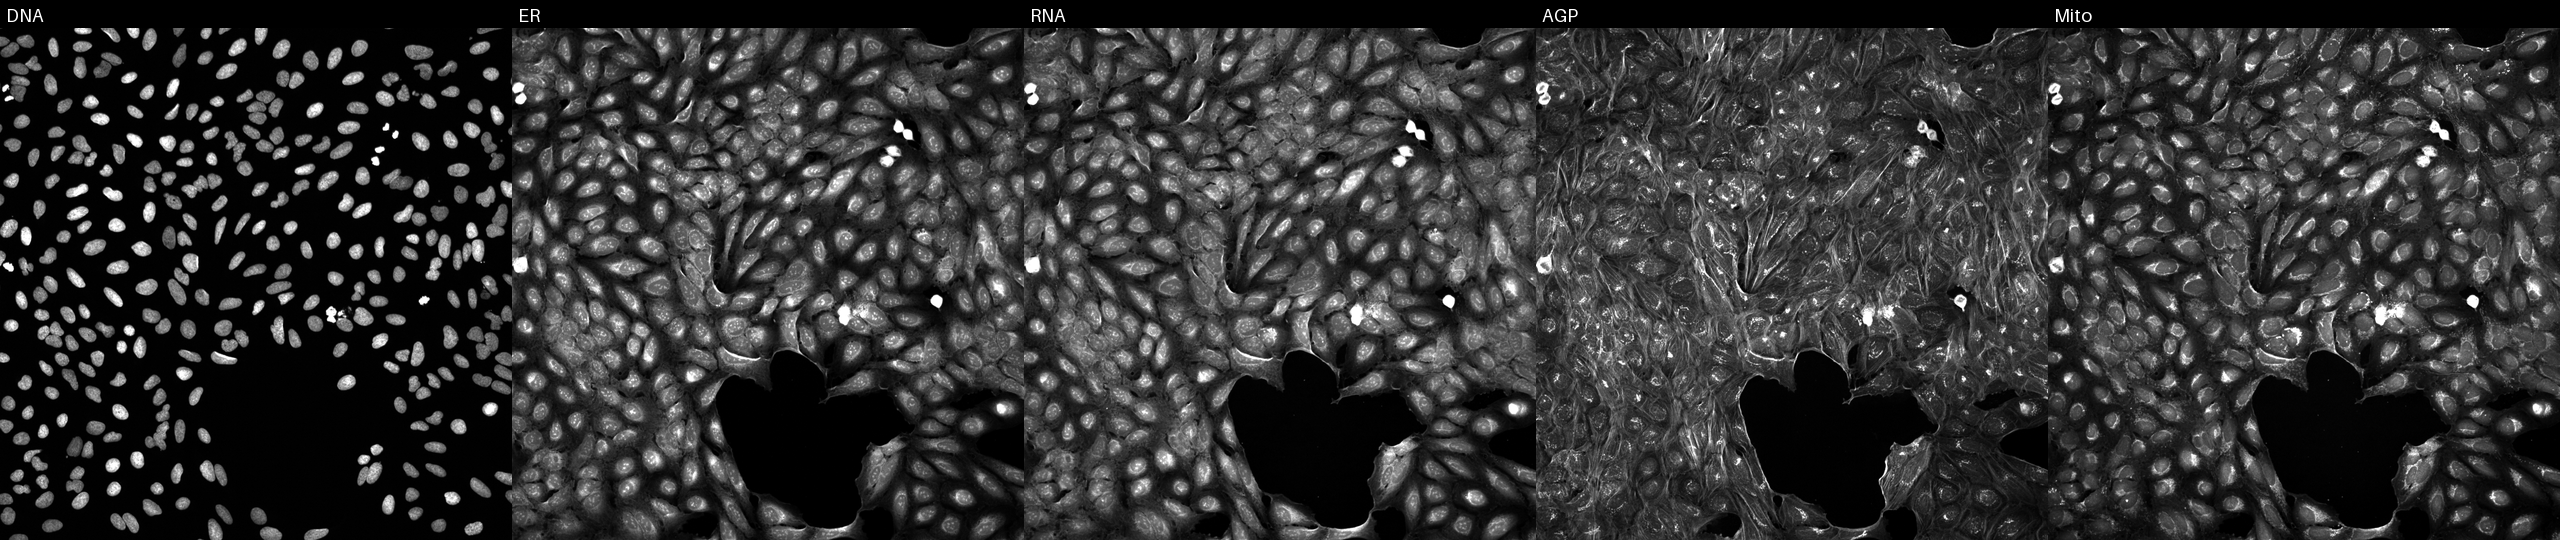
JUMP Cell Painting — COMPOUND plate. U2OS cells exposed to a small-molecule compound (InChIKey NBRLOZDSVWZTBG-UHFFFAOYSA-N). From left to right: DNA, ER, RNA, AGP, and Mito. Source 5, plate APTJUM105, well D11.